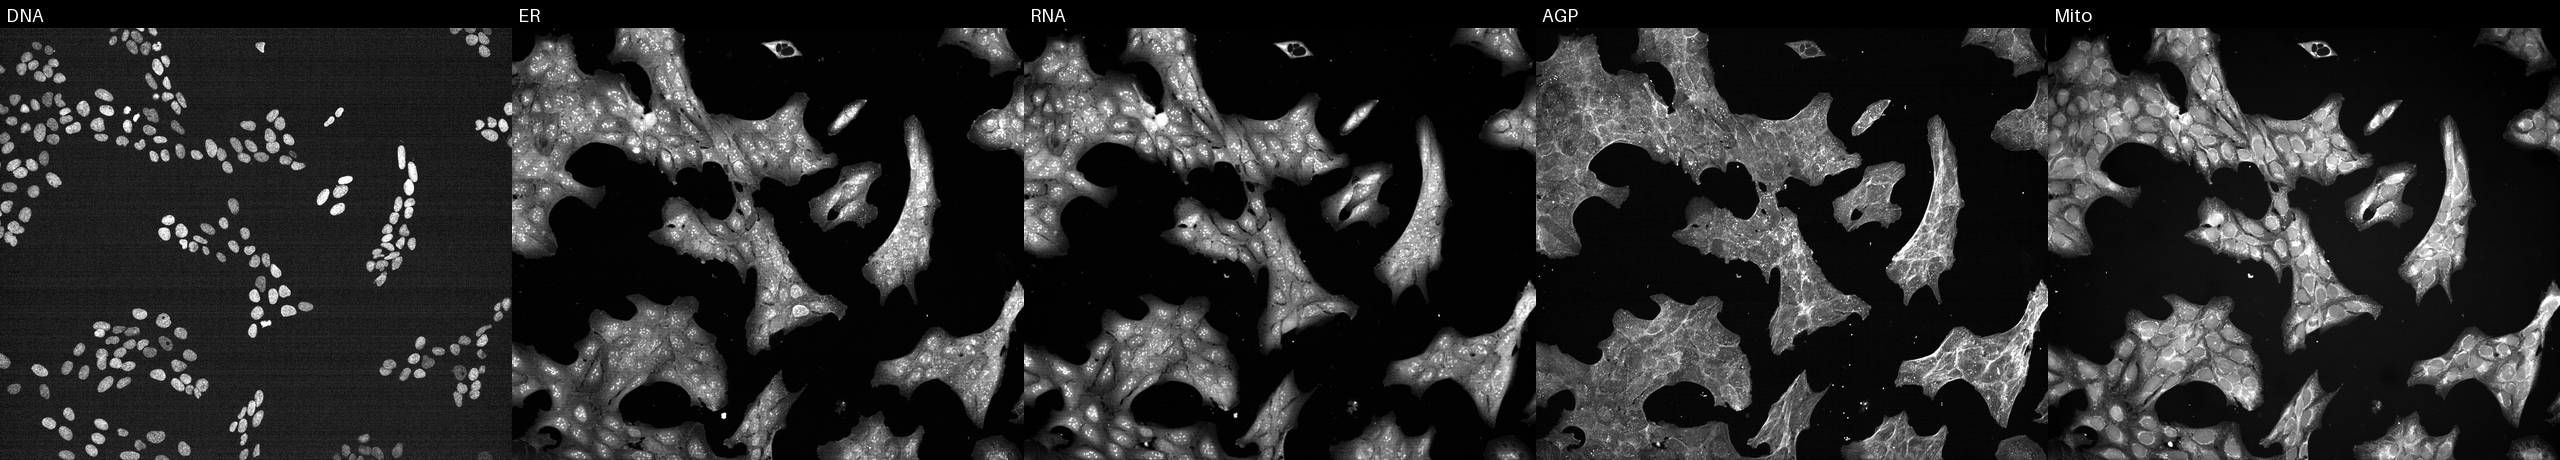
U2OS cells, Cell Painting assay, exposed to the positive-control compound LY2109761. The five panels, left to right, show DNA, ER, RNA, AGP, and Mito. Each panel is percentile-stretched 16-bit fluorescence.